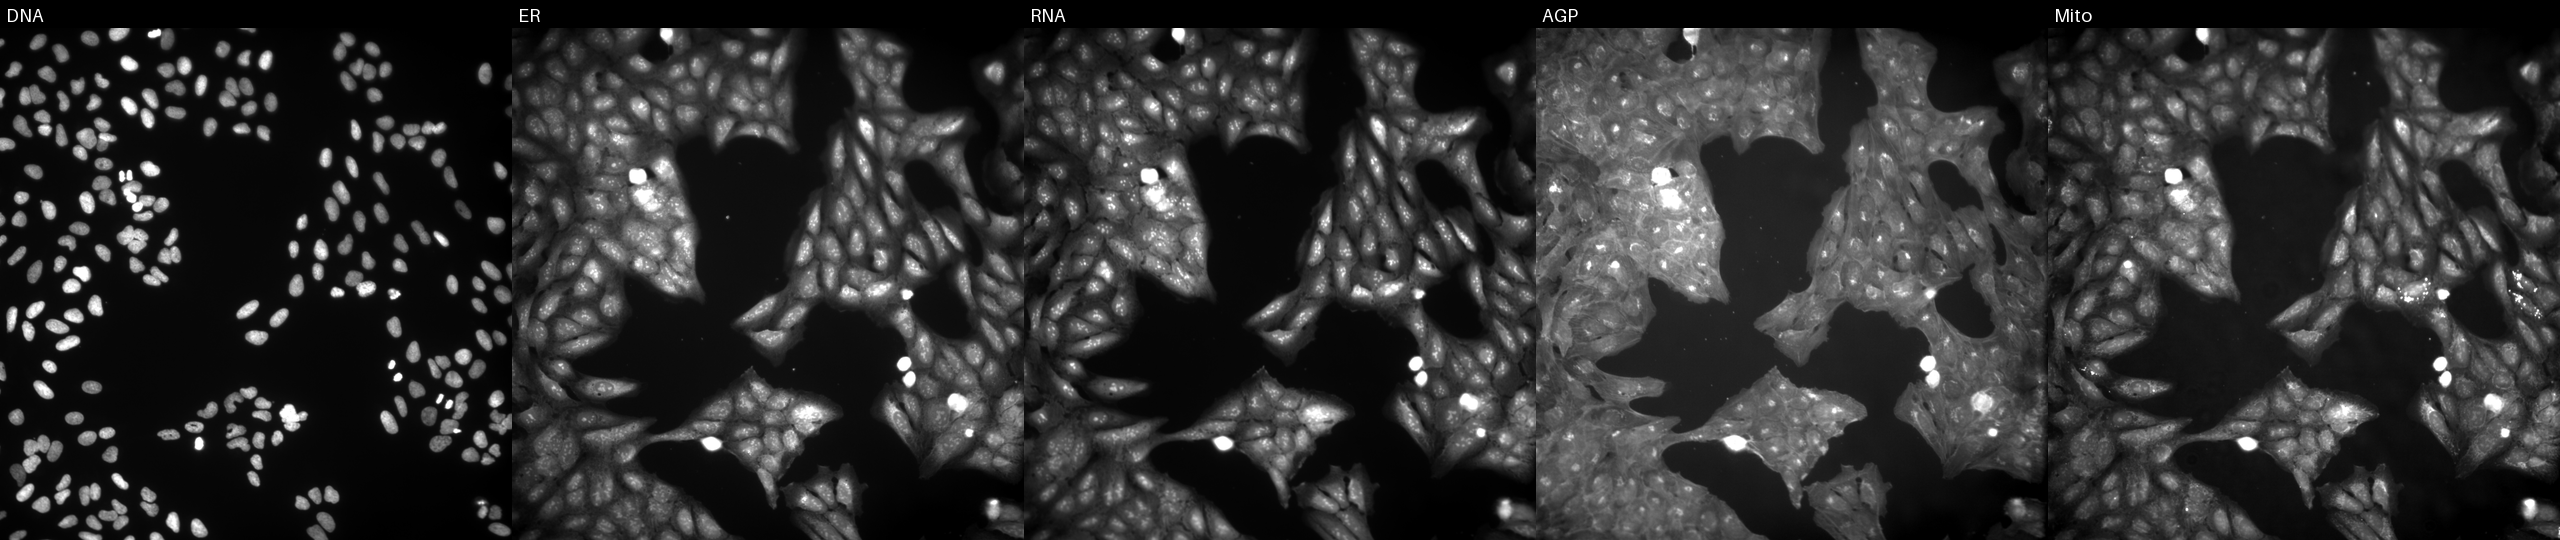
High-content fluorescence microscopy (Cell Painting). Cell line: U2OS. Perturbation: treated with a small-molecule compound (InChIKey TXLKCBKTDQGTRD-UHFFFAOYSA-N) [SMILES: Cc1ccccc1OCc1nc(-c2ccccc2)no1]. From left to right: DNA (nuclei); ER (endoplasmic reticulum); RNA (nucleoli and cytoplasmic RNA); AGP (actin cytoskeleton, Golgi, and plasma membrane); Mito (mitochondria).